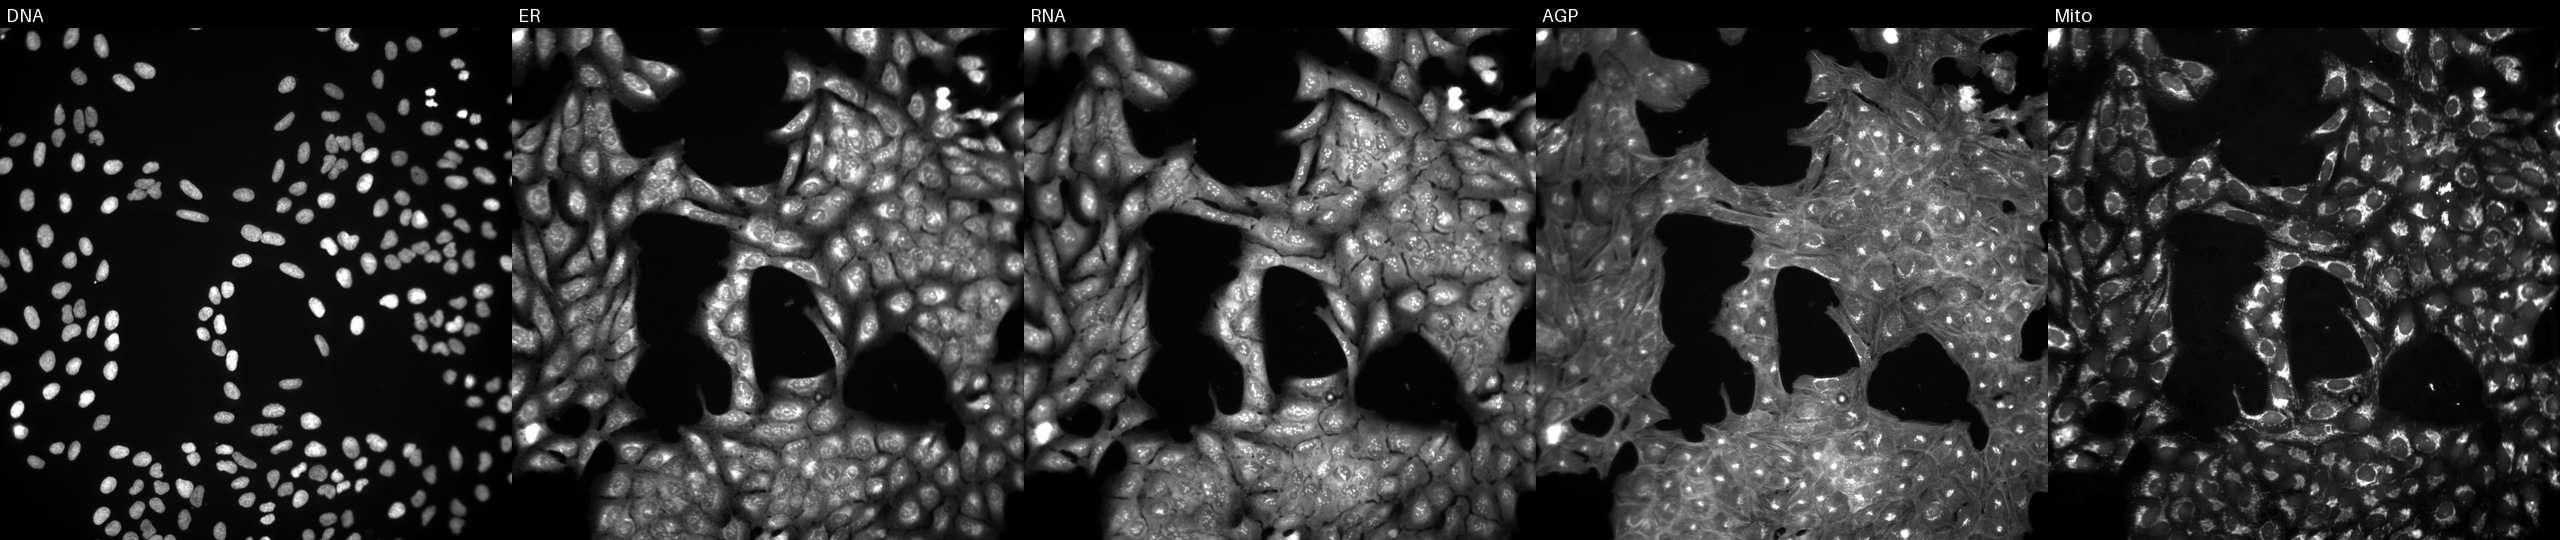
This image strip shows the five Cell Painting channels for a single field of U2OS cells treated with aloxistatin (positive-control compound). Panels show, left to right, Hoechst 33342, concanavalin A, SYTO 14, phalloidin and WGA, MitoTracker. Source 3, plate BR5867a3, well E24.